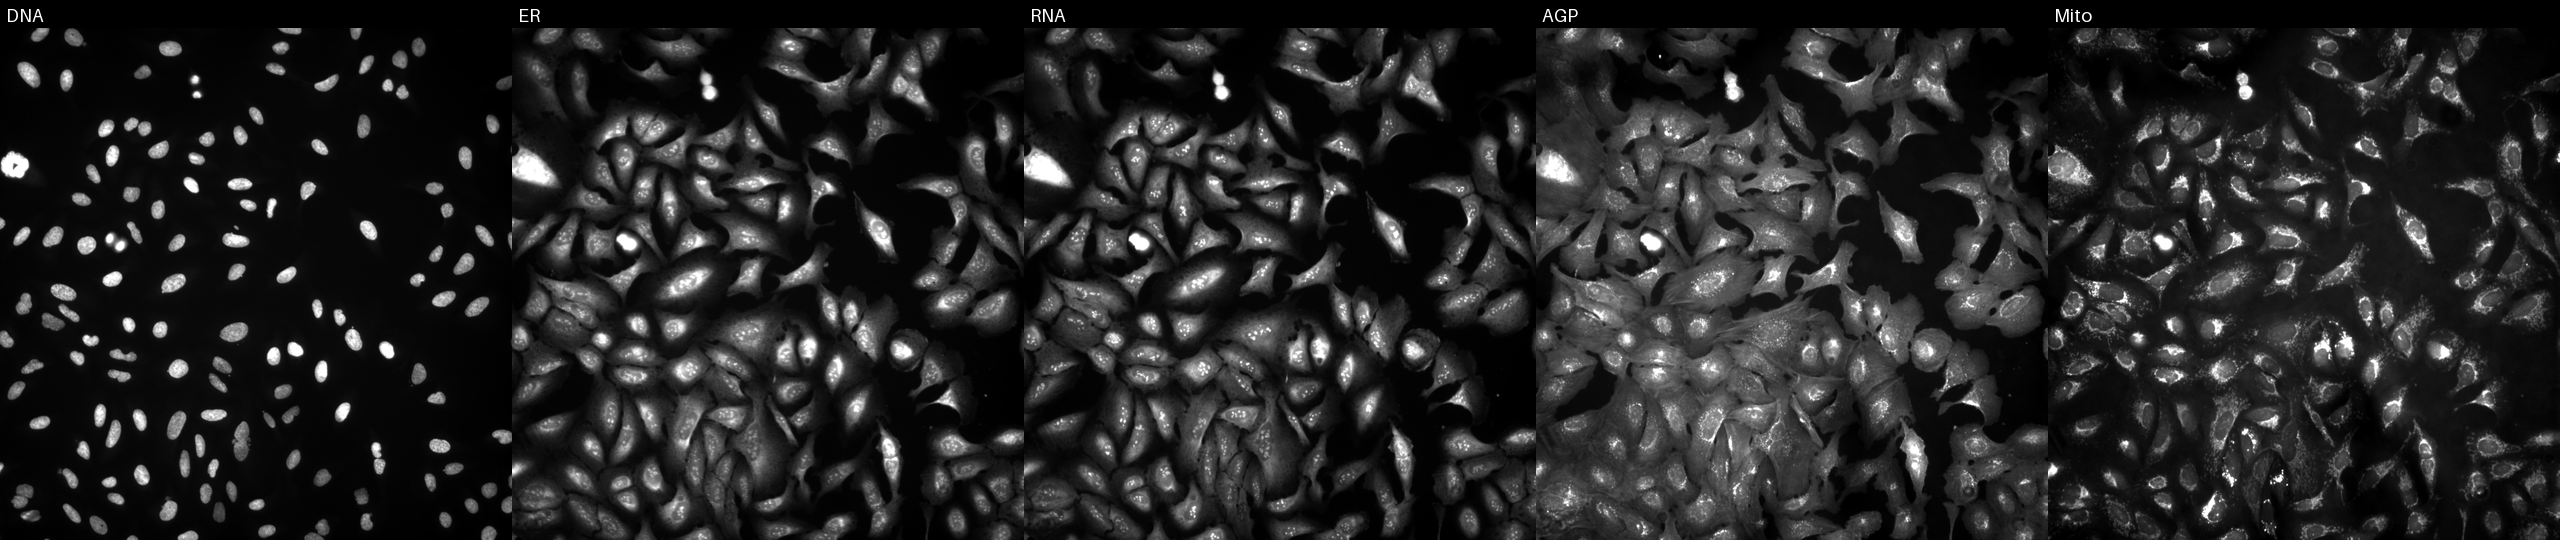
High-content fluorescence microscopy (Cell Painting). Cell line: U2OS. Perturbation: overexpressing DHTKD1 via ORF transduction (JUMP id JCP2022_907985). Channels (left→right): DNA (nuclei); ER (endoplasmic reticulum); RNA (nucleoli and cytoplasmic RNA); AGP (actin cytoskeleton, Golgi, and plasma membrane); Mito (mitochondria).